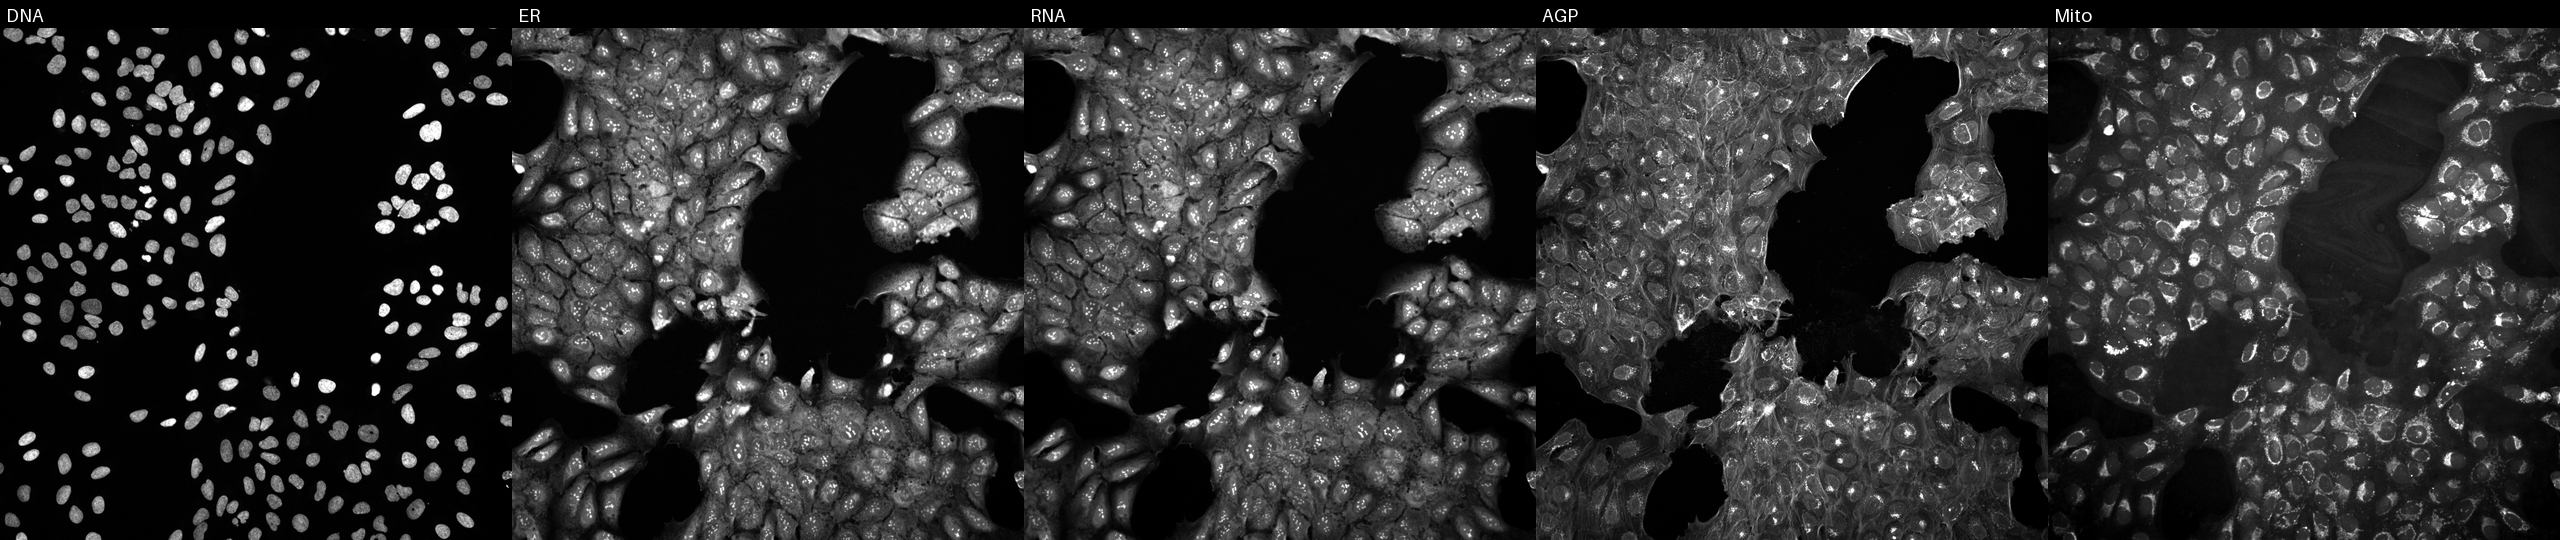
This image strip shows the five Cell Painting channels for a single field of U2OS cells untreated (empty-well control). Channels (left→right): DNA (nuclei); ER (endoplasmic reticulum); RNA (nucleoli and cytoplasmic RNA); AGP (actin cytoskeleton, Golgi, and plasma membrane); Mito (mitochondria). Source 10, plate Dest210531-152149, well D04.